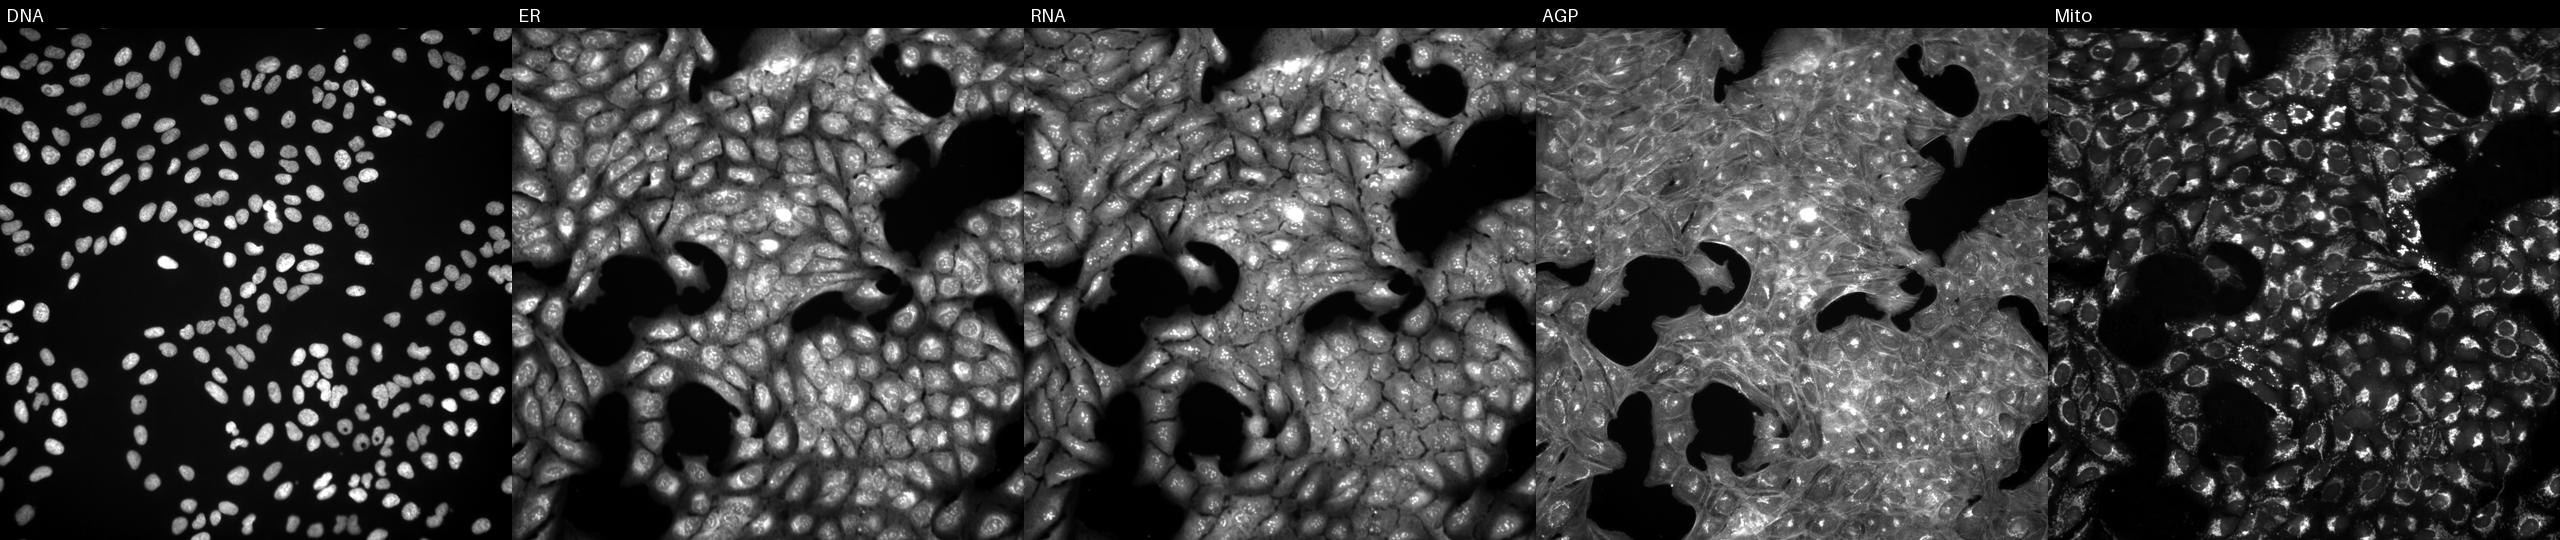
High-content fluorescence microscopy (Cell Painting). Cell line: U2OS. Perturbation: exposed to a small-molecule compound (InChIKey ZQPXNYLXYNRFNP-UHFFFAOYSA-N). The five panels, left to right, show Hoechst 33342, concanavalin A, SYTO 14, phalloidin and WGA, MitoTracker.